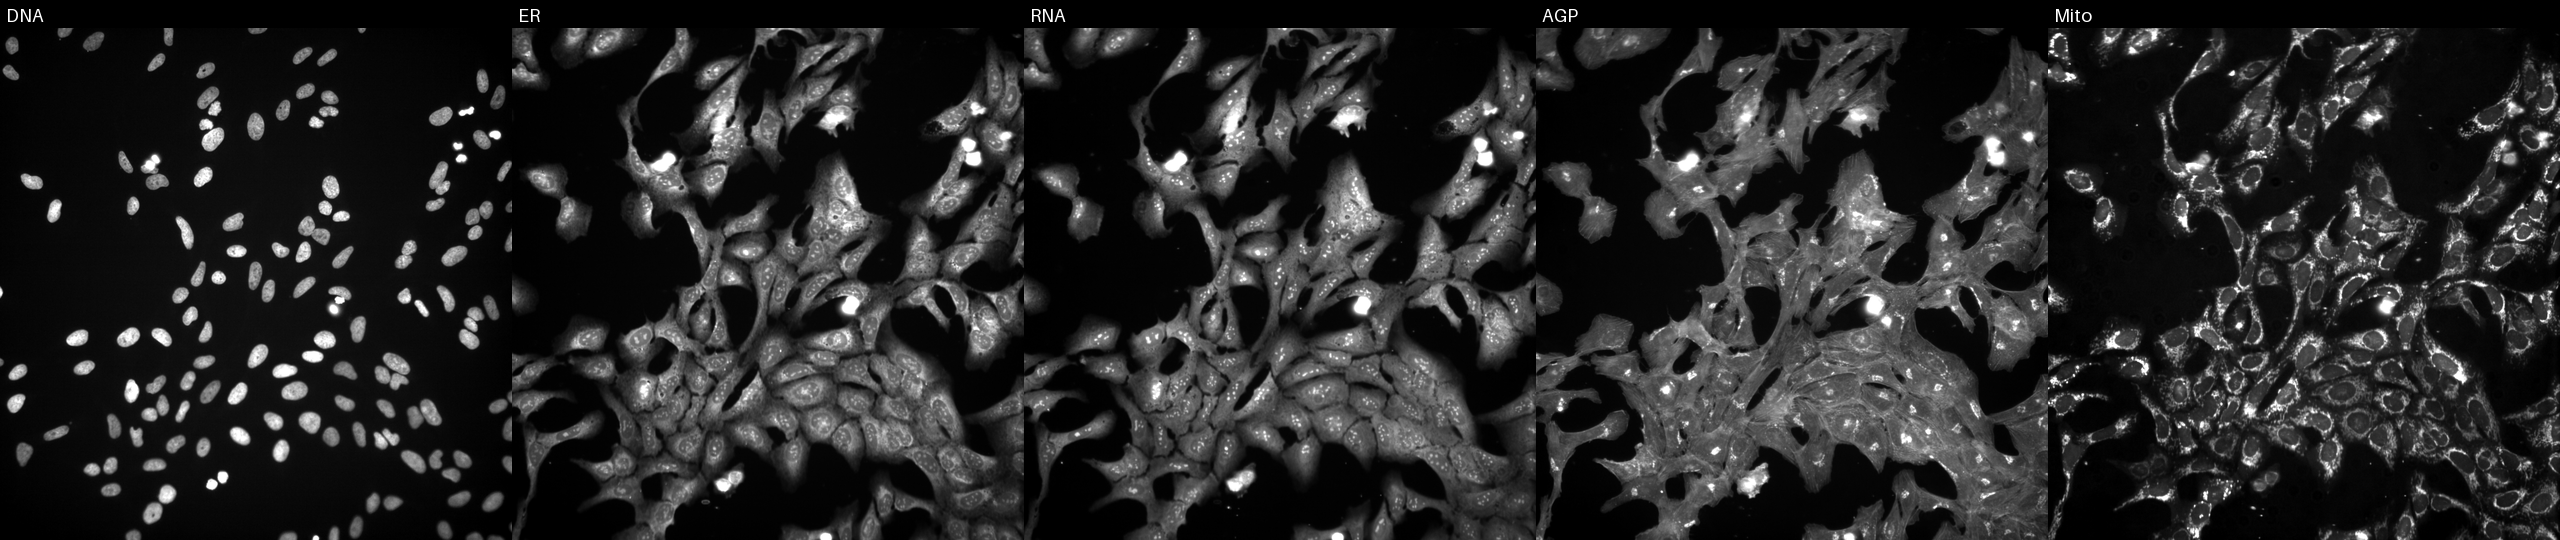
Five-channel Cell Painting image of U2OS cells exposed to a small-molecule compound (InChIKey DWOMDESJFAJYTE-UHFFFAOYSA-N). Panels show, left to right, DNA, ER, RNA, AGP, and Mito.